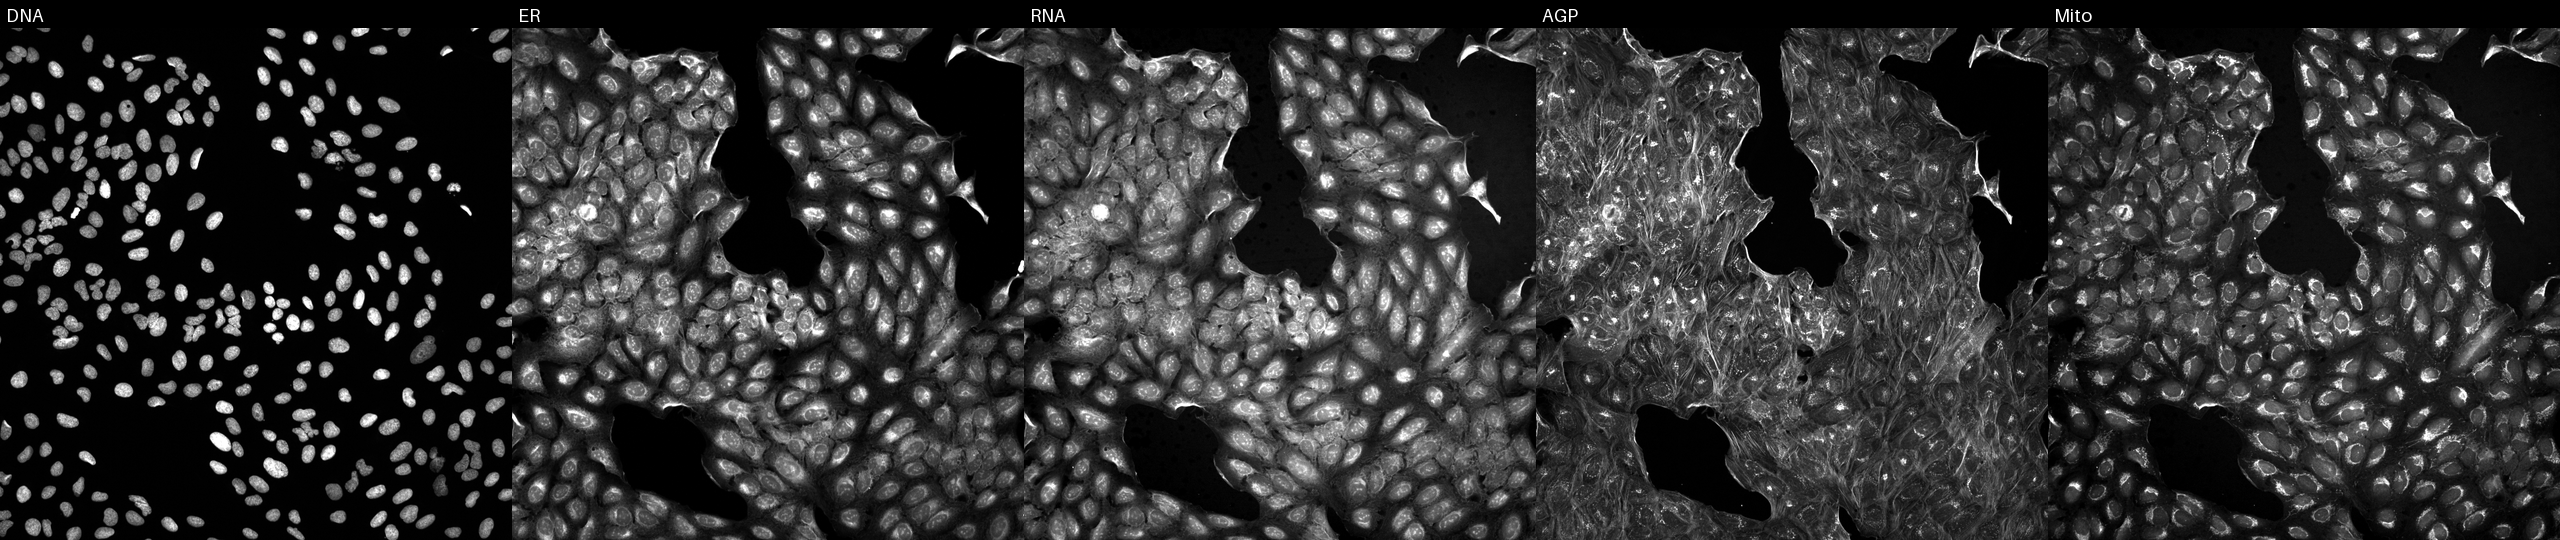
Five-channel Cell Painting image of U2OS cells perturbed with a small-molecule compound (InChIKey BCZUAADEACICHN-UHFFFAOYSA-N) (JUMP id JCP2022_005529). The five panels, left to right, show DNA (nuclei); ER (endoplasmic reticulum); RNA (nucleoli and cytoplasmic RNA); AGP (actin cytoskeleton, Golgi, and plasma membrane); Mito (mitochondria). Source 5, plate ACPJUM012, well D12.